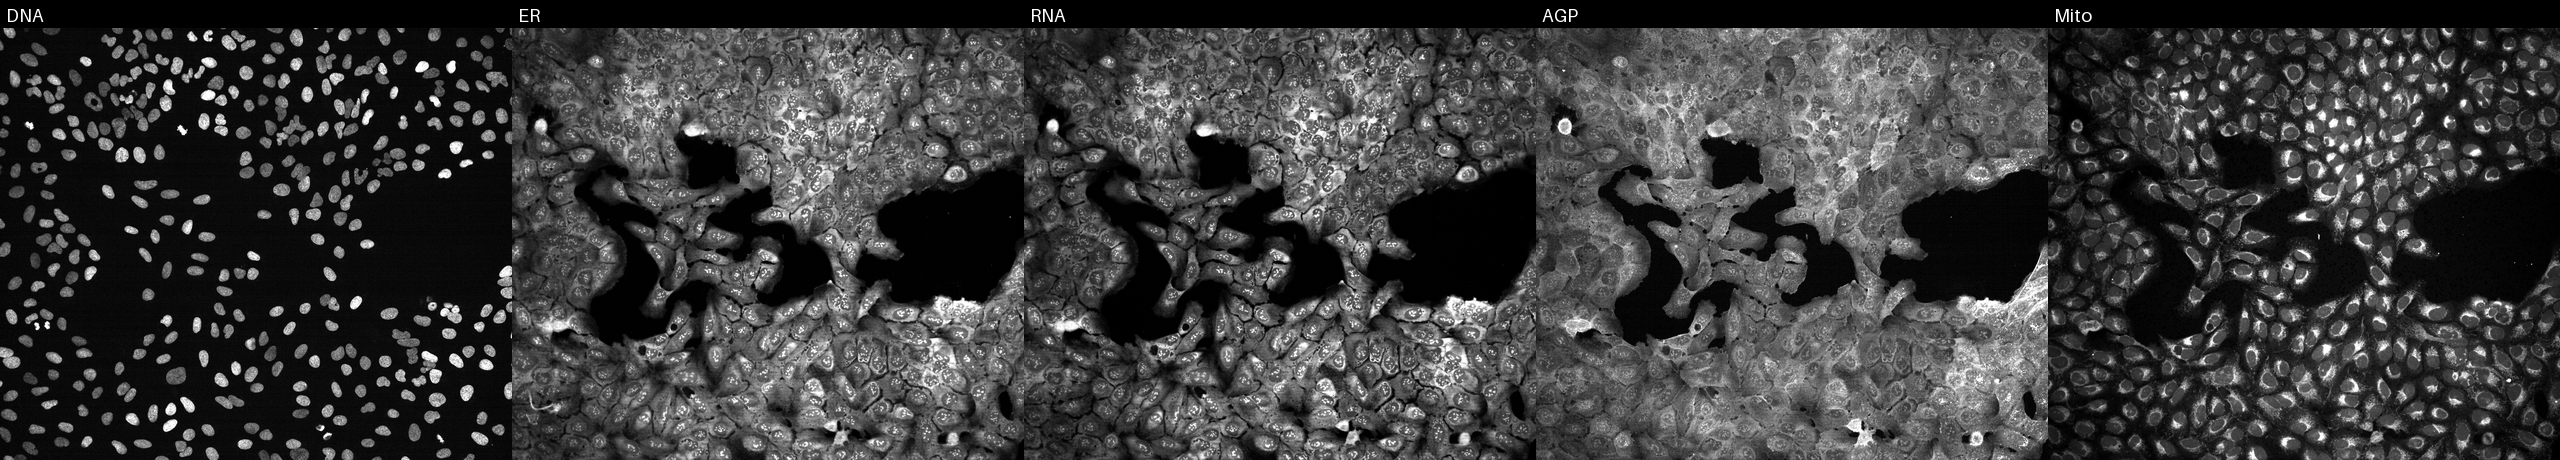
This image strip shows the five Cell Painting channels for a single field of U2OS cells with no CRISPR guide (negative control) (JUMP id JCP2022_800001). Panels show, left to right, DNA (nuclei); ER (endoplasmic reticulum); RNA (nucleoli and cytoplasmic RNA); AGP (actin cytoskeleton, Golgi, and plasma membrane); Mito (mitochondria).